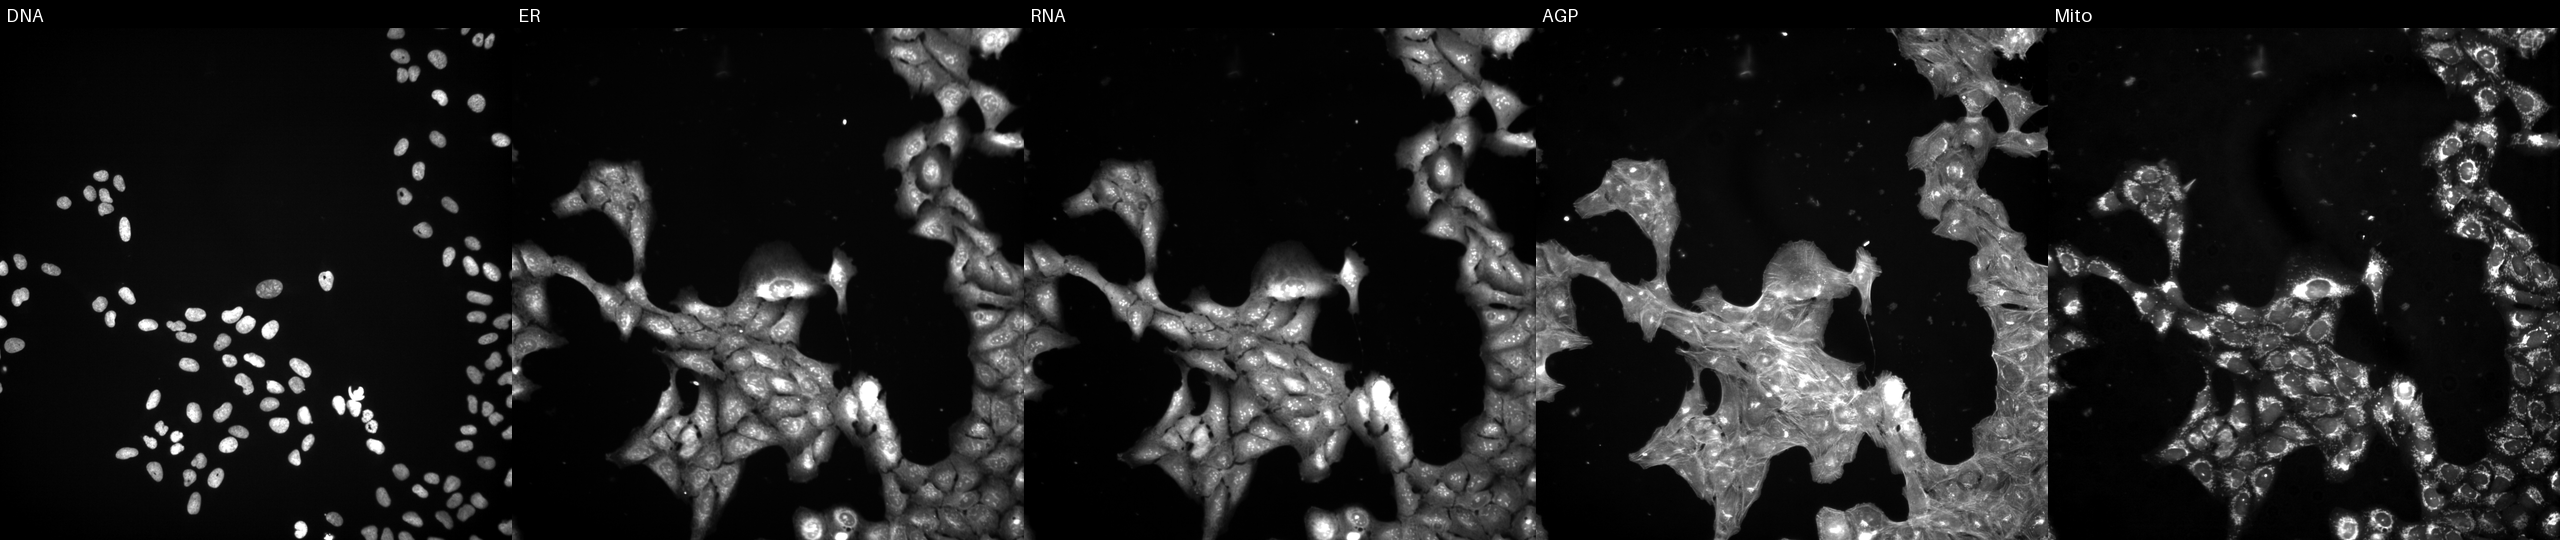
This image strip shows the five Cell Painting channels for a single field of U2OS cells exposed to a small-molecule compound (InChIKey PMATZTZNYRCHOR-UHFFFAOYSA-N) (JUMP id JCP2022_069491). Panels show, left to right, DNA, ER, RNA, AGP, and Mito.